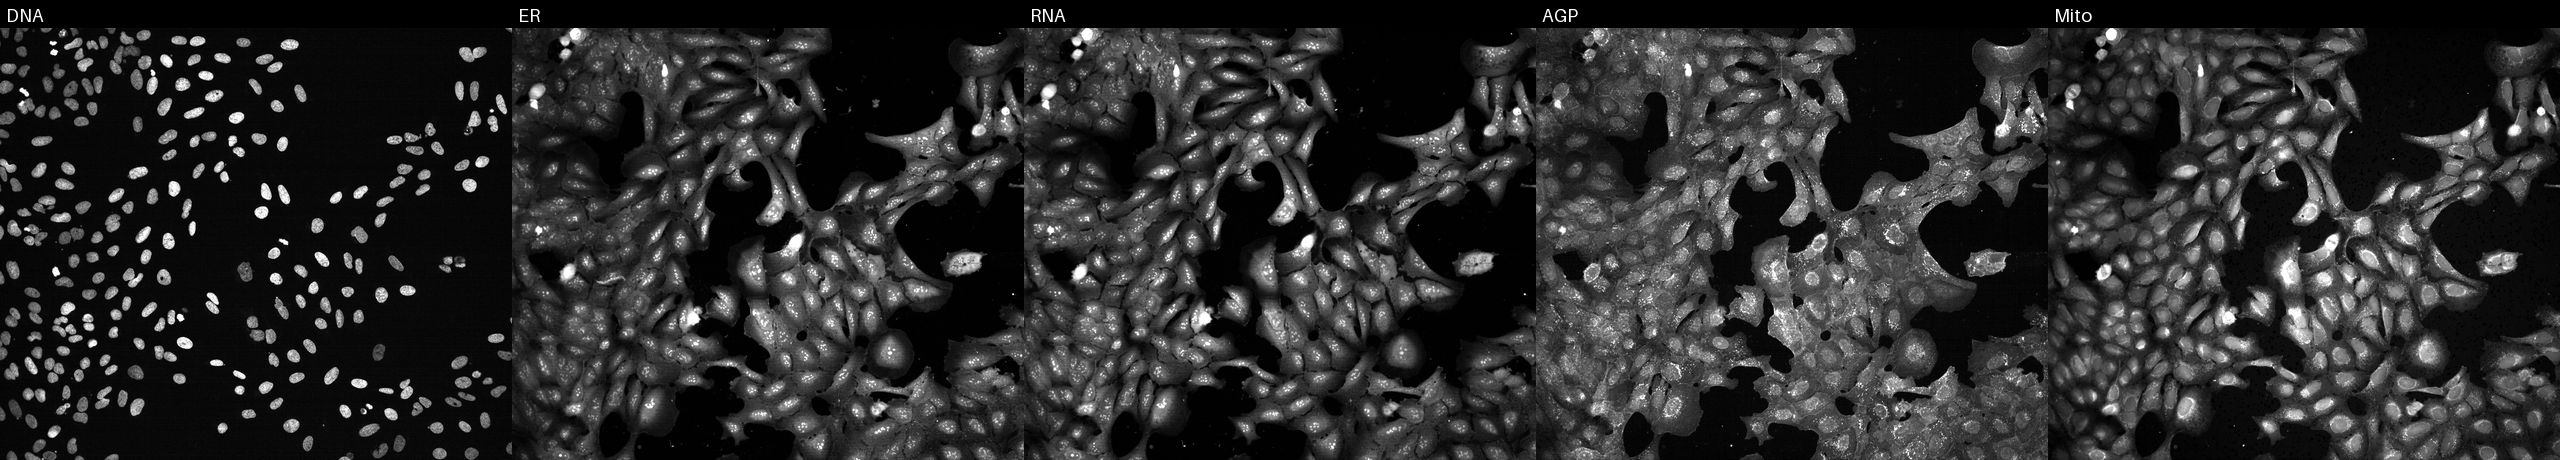
High-content fluorescence microscopy (Cell Painting). Cell line: U2OS. Perturbation: with PUSL1 knocked out by CRISPR (JUMP id JCP2022_805718). The five panels, left to right, show DNA (nuclei); ER (endoplasmic reticulum); RNA (nucleoli and cytoplasmic RNA); AGP (actin cytoskeleton, Golgi, and plasma membrane); Mito (mitochondria). Source 13, plate CP-CC9-R1-02, well J19.